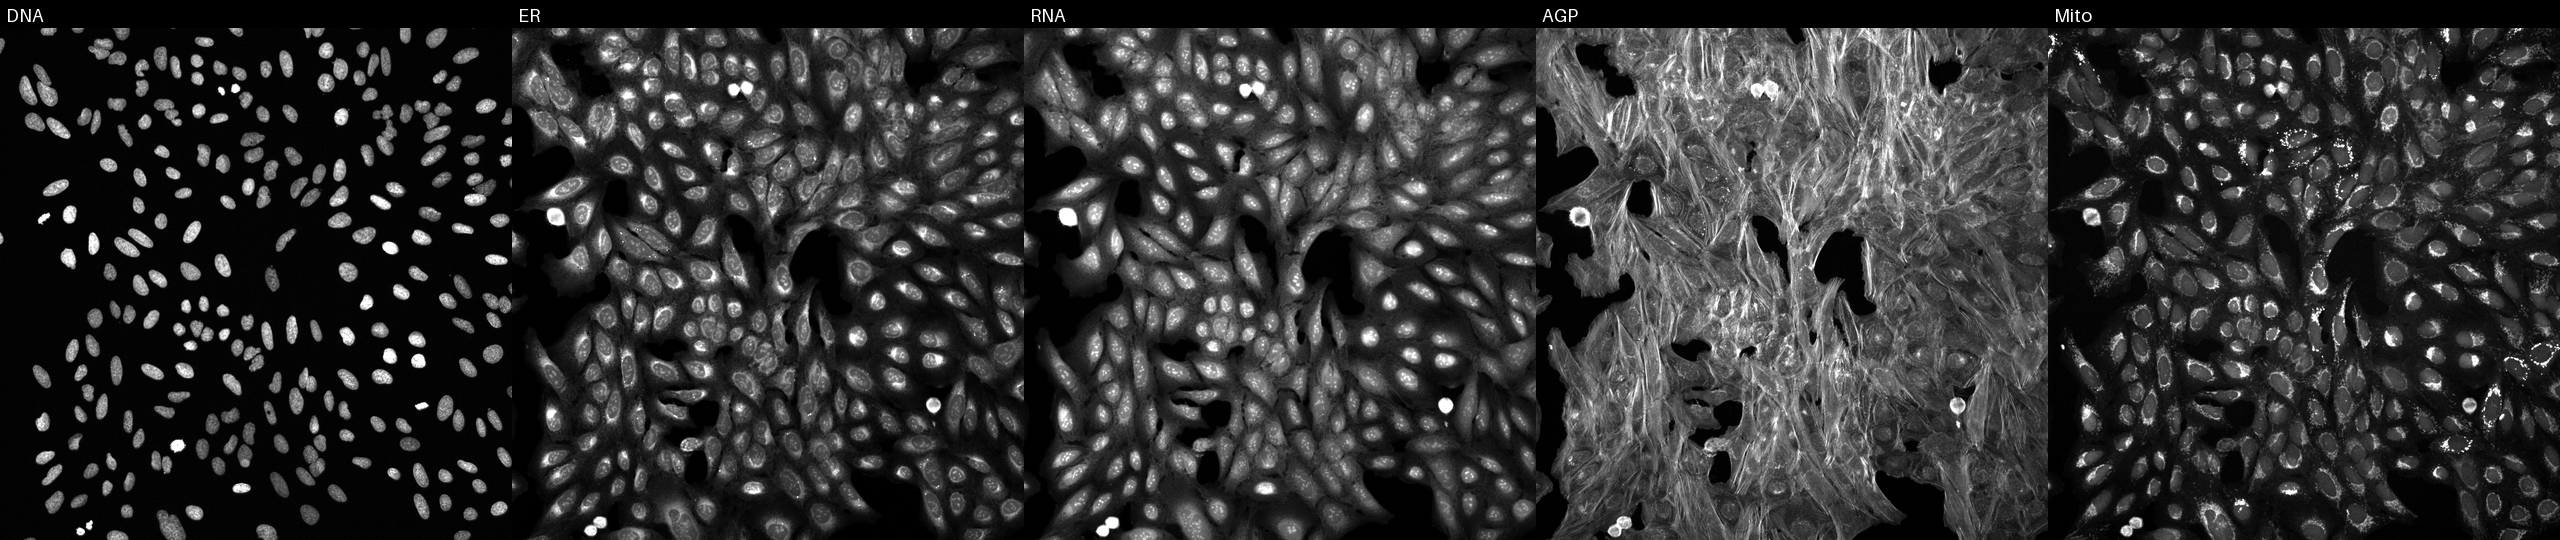
U2OS cells, Cell Painting assay, exposed to DMSO alone as a negative control. From left to right: DNA, ER, RNA, AGP, and Mito. Each panel is percentile-stretched 16-bit fluorescence.